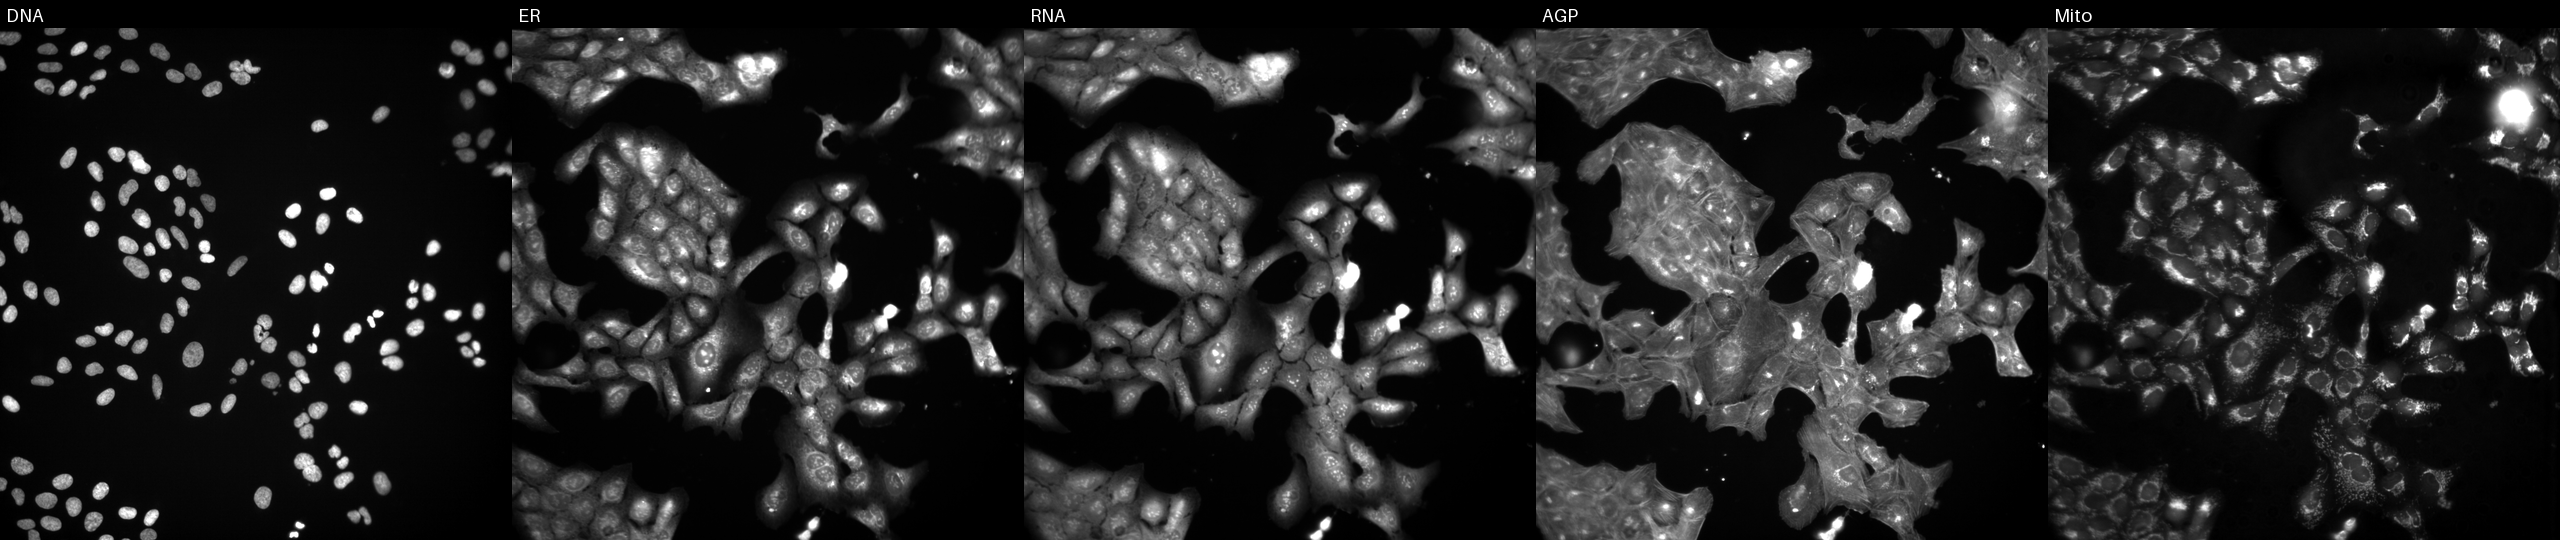
This image strip shows the five Cell Painting channels for a single field of U2OS cells treated with a small-molecule compound. The five panels, left to right, show DNA (nuclei); ER (endoplasmic reticulum); RNA (nucleoli and cytoplasmic RNA); AGP (actin cytoskeleton, Golgi, and plasma membrane); Mito (mitochondria). Source 3, plate JCPQC053, well D24.